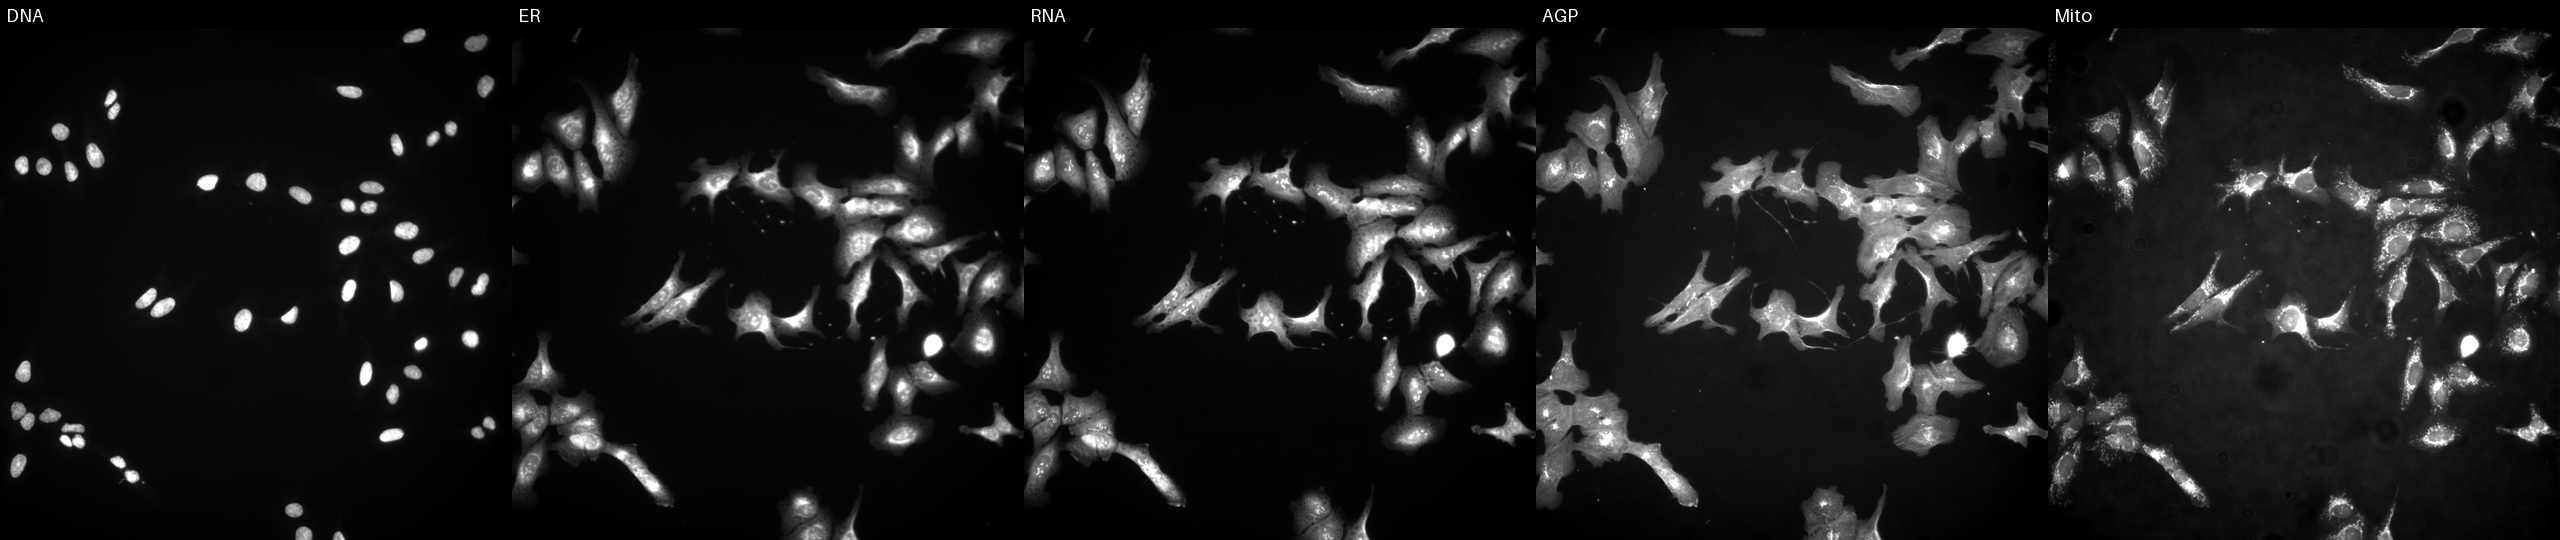
This image strip shows the five Cell Painting channels for a single field of U2OS cells overexpressing NSFL1C via ORF transduction (JUMP id JCP2022_903462). The five panels, left to right, show DNA, ER, RNA, AGP, and Mito.